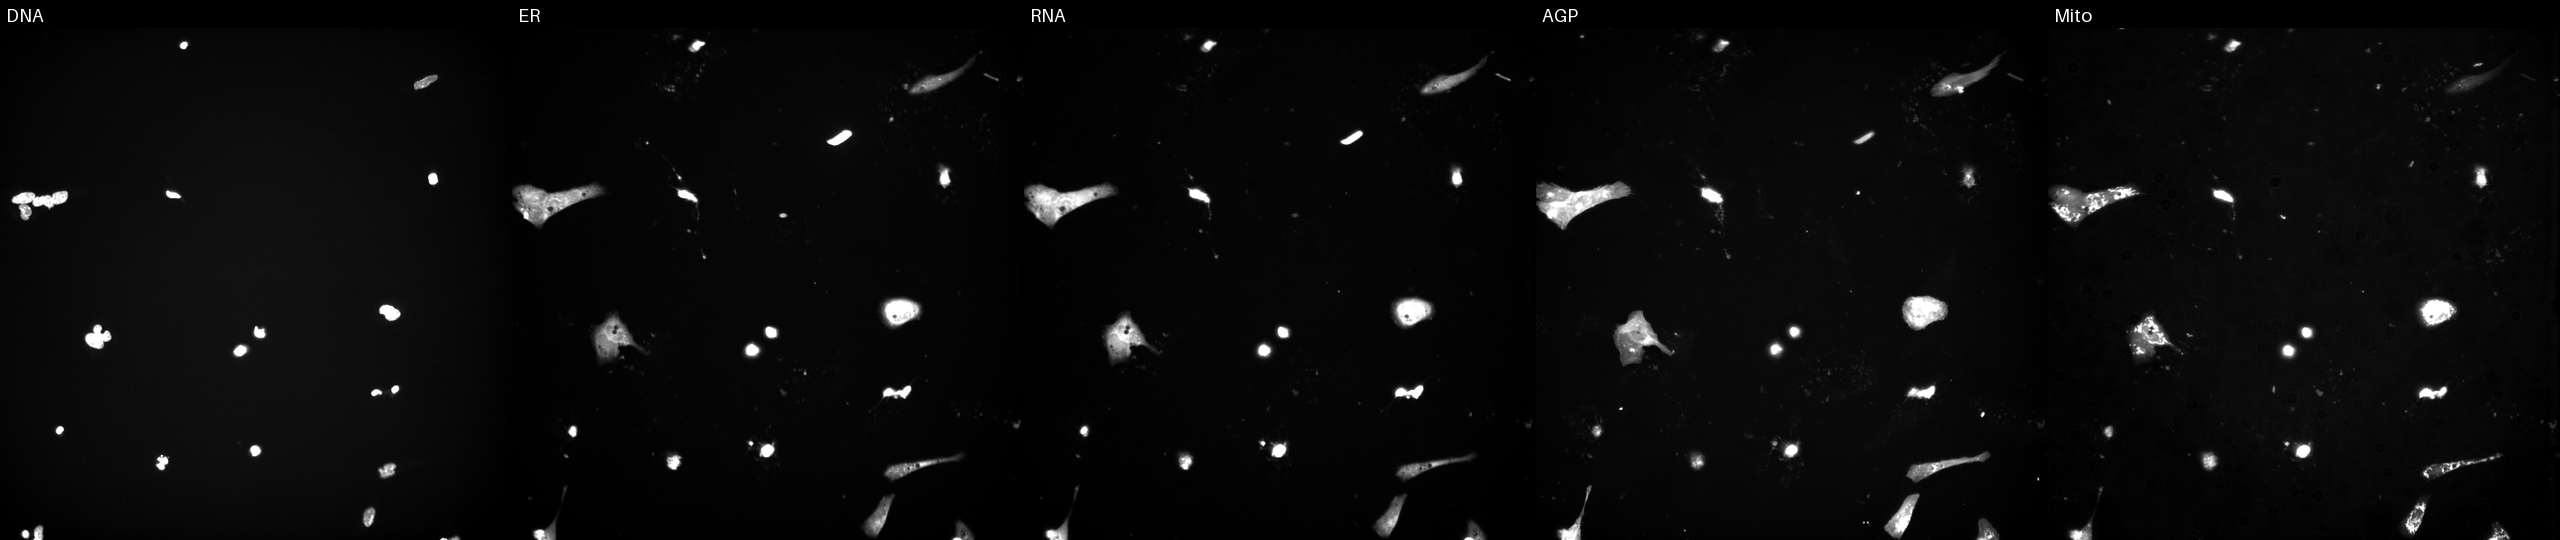
JUMP Cell Painting — TARGET2 plate. U2OS cells exposed to a small-molecule compound (InChIKey VXBAJLGYBMTJCY-UHFFFAOYSA-N) (JUMP id JCP2022_096865). From left to right: DNA (nuclei); ER (endoplasmic reticulum); RNA (nucleoli and cytoplasmic RNA); AGP (actin cytoskeleton, Golgi, and plasma membrane); Mito (mitochondria).